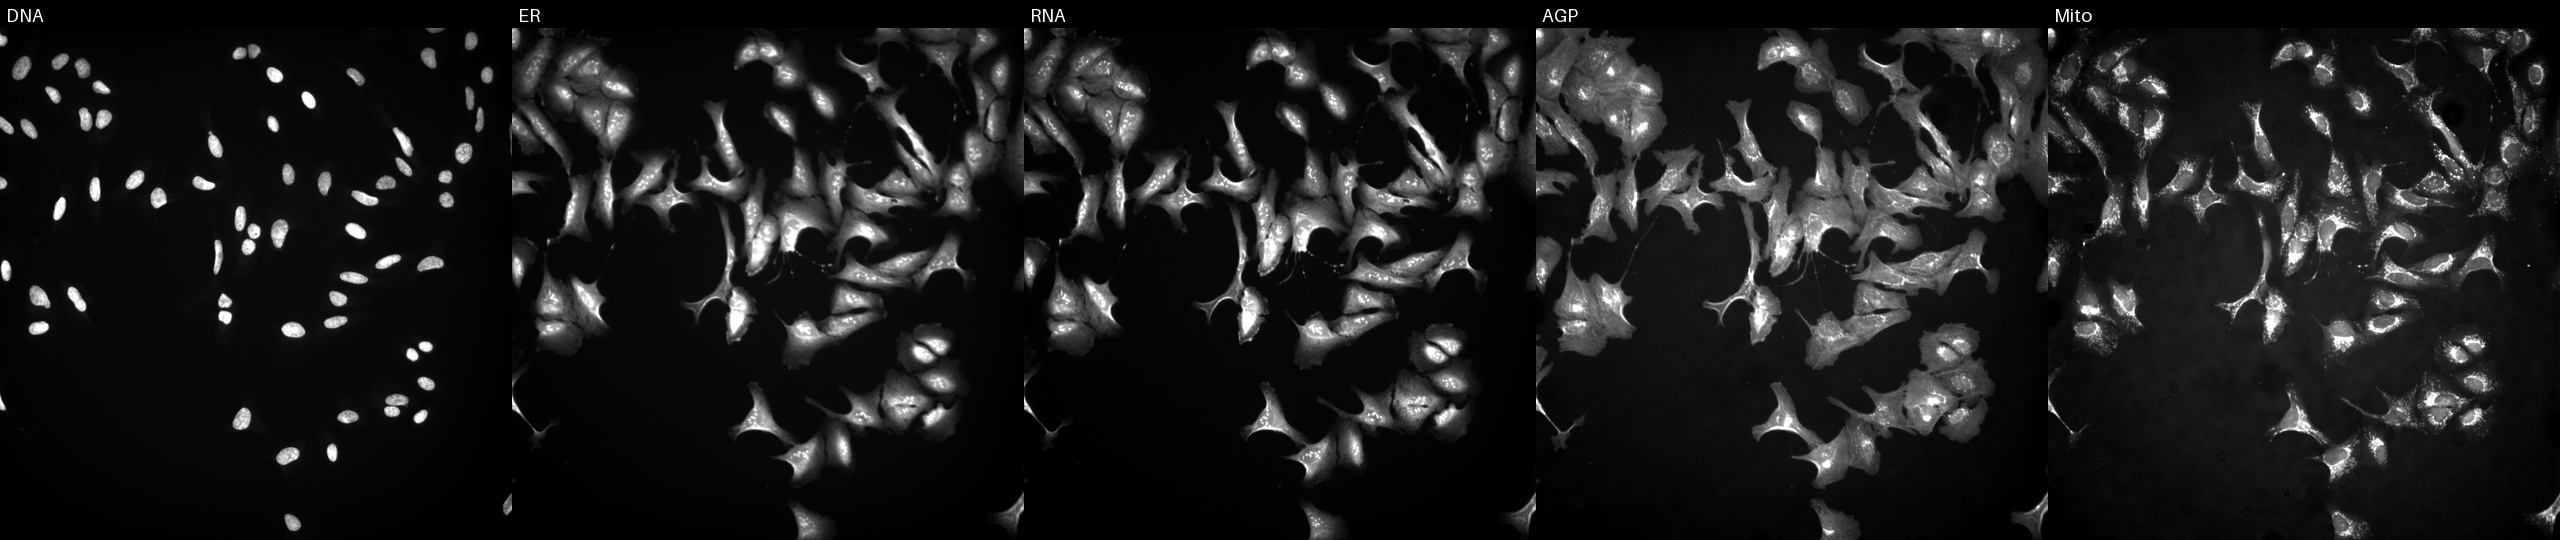
Five-channel Cell Painting image of U2OS cells overexpressing ATF2 via ORF transduction. Channels (left→right): DNA (nuclei); ER (endoplasmic reticulum); RNA (nucleoli and cytoplasmic RNA); AGP (actin cytoskeleton, Golgi, and plasma membrane); Mito (mitochondria). Source 4, plate BR00117035, well I10.